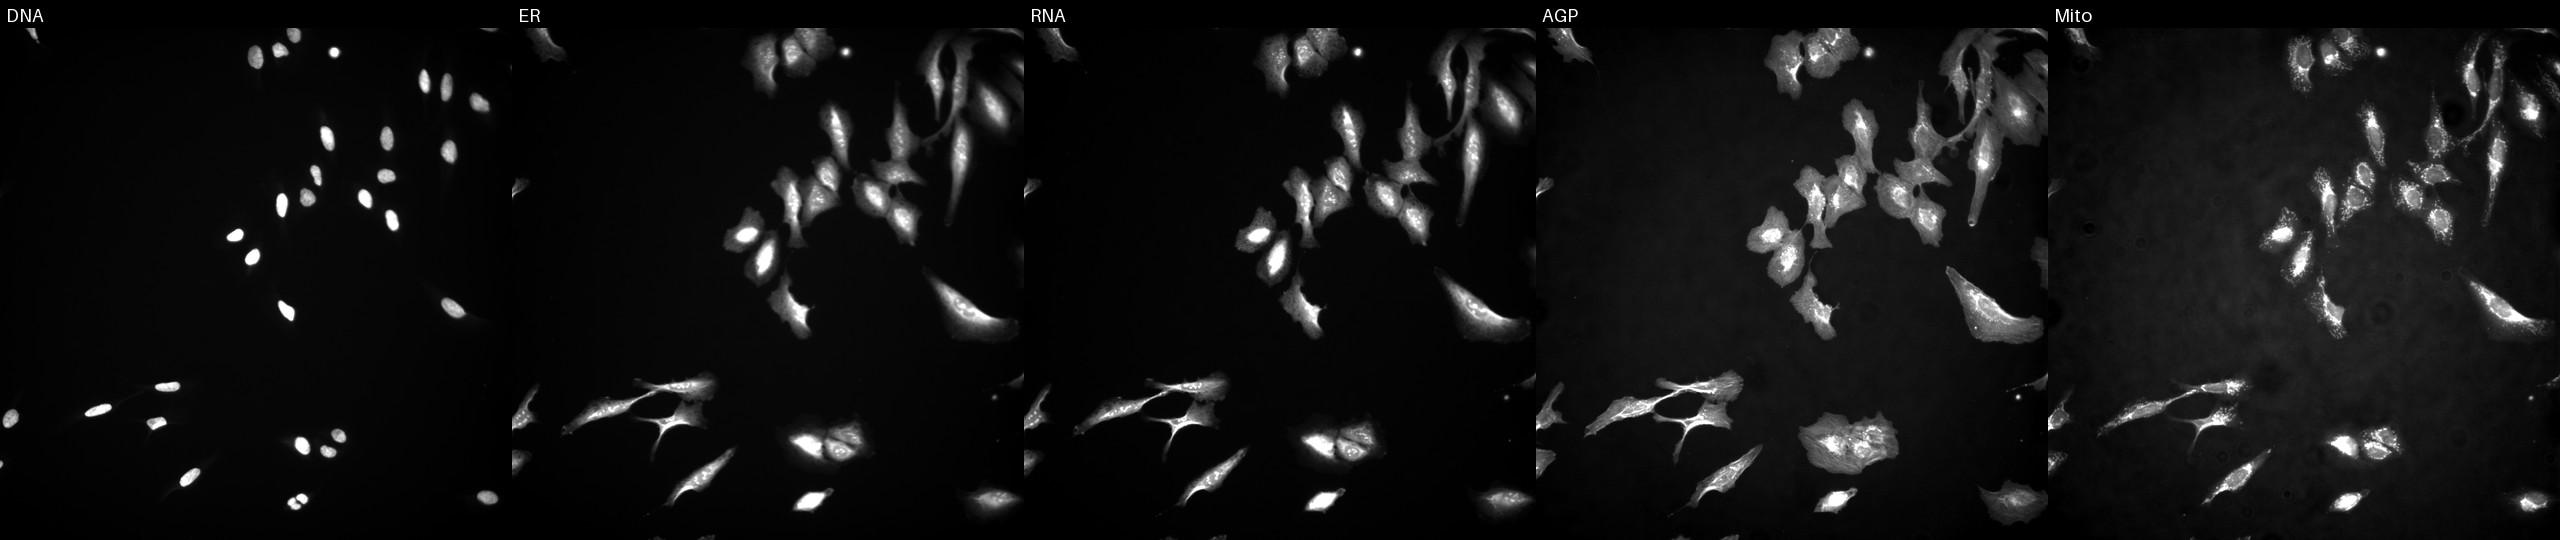
This image strip shows the five Cell Painting channels for a single field of U2OS cells with MXD4 overexpressed (ORF). Channels (left→right): Hoechst 33342, concanavalin A, SYTO 14, phalloidin and WGA, MitoTracker. Source 4, plate BR00117035, well G19.